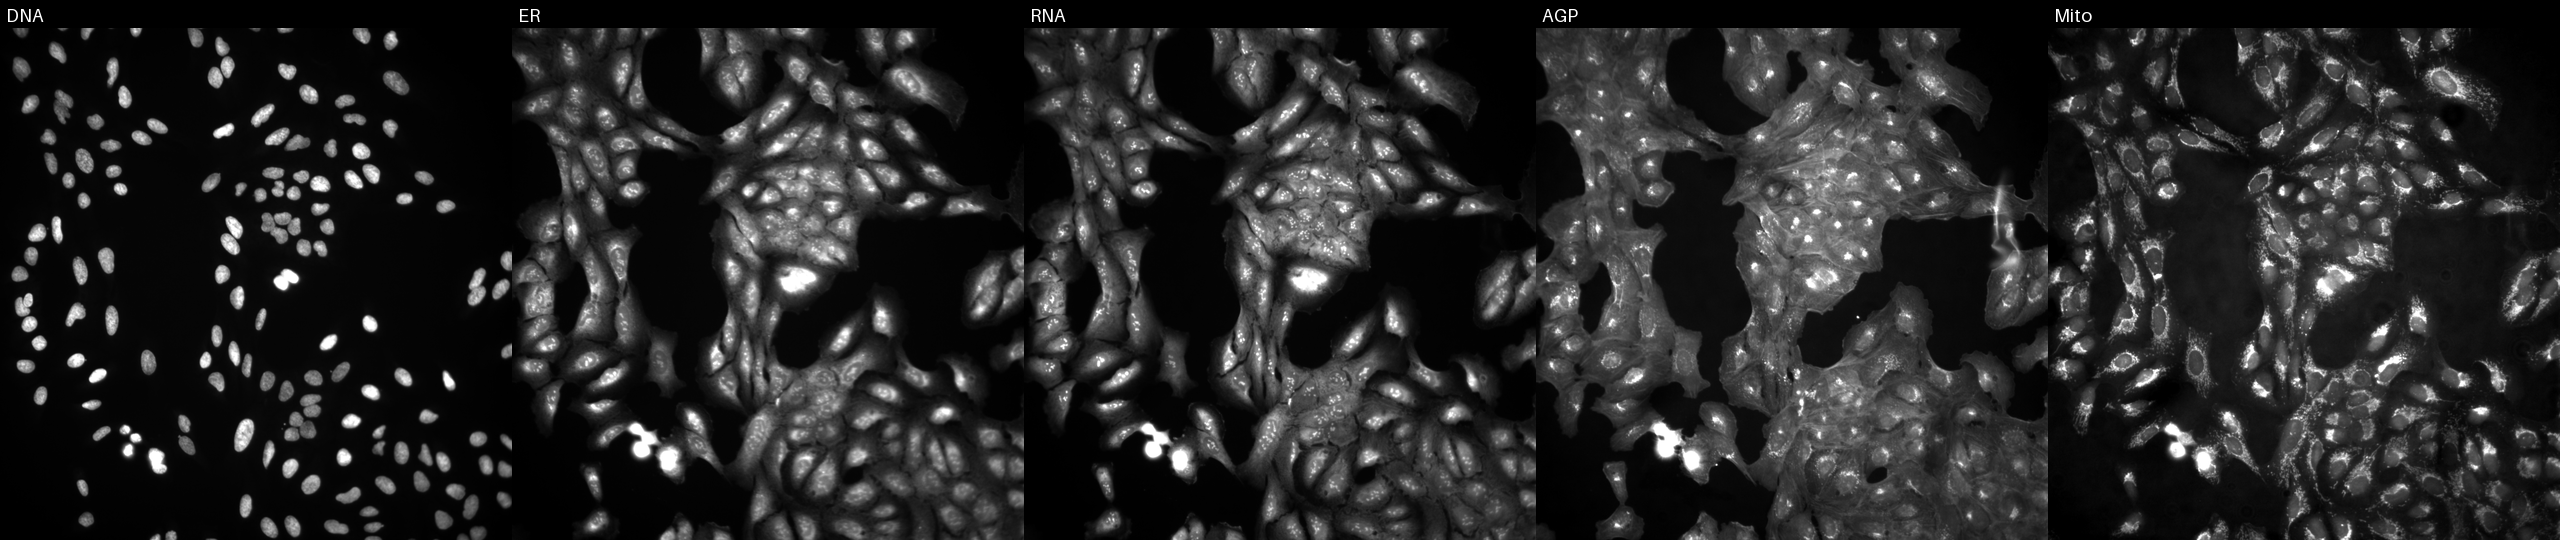
This image strip shows the five Cell Painting channels for a single field of U2OS cells untreated (empty-well control). From left to right: Hoechst 33342, concanavalin A, SYTO 14, phalloidin and WGA, MitoTracker.